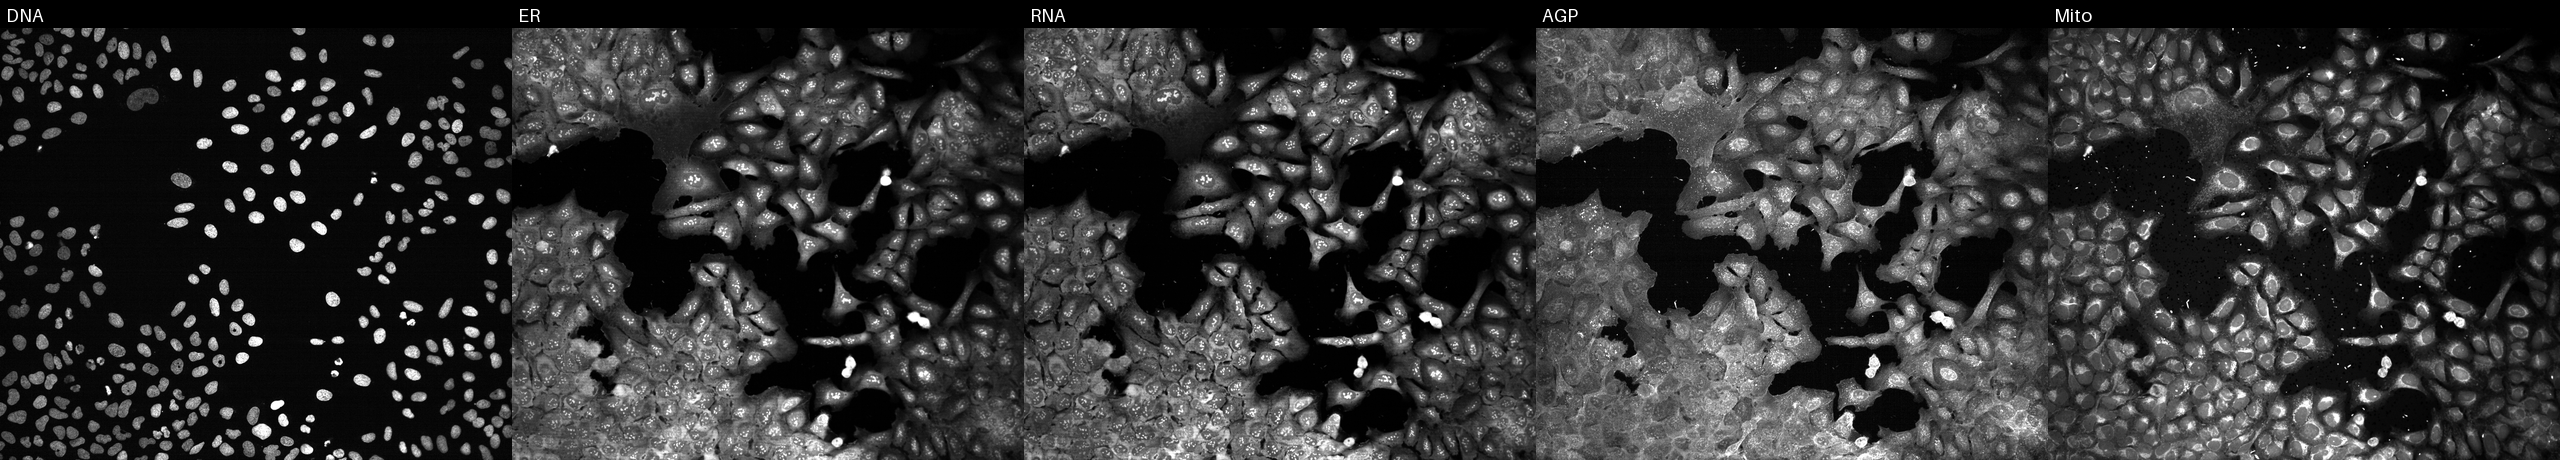
Five-channel Cell Painting image of U2OS cells with no CRISPR guide (negative control). The five panels, left to right, show Hoechst 33342, concanavalin A, SYTO 14, phalloidin and WGA, MitoTracker. Source 13, plate CP-CC9-R5-01, well K02.